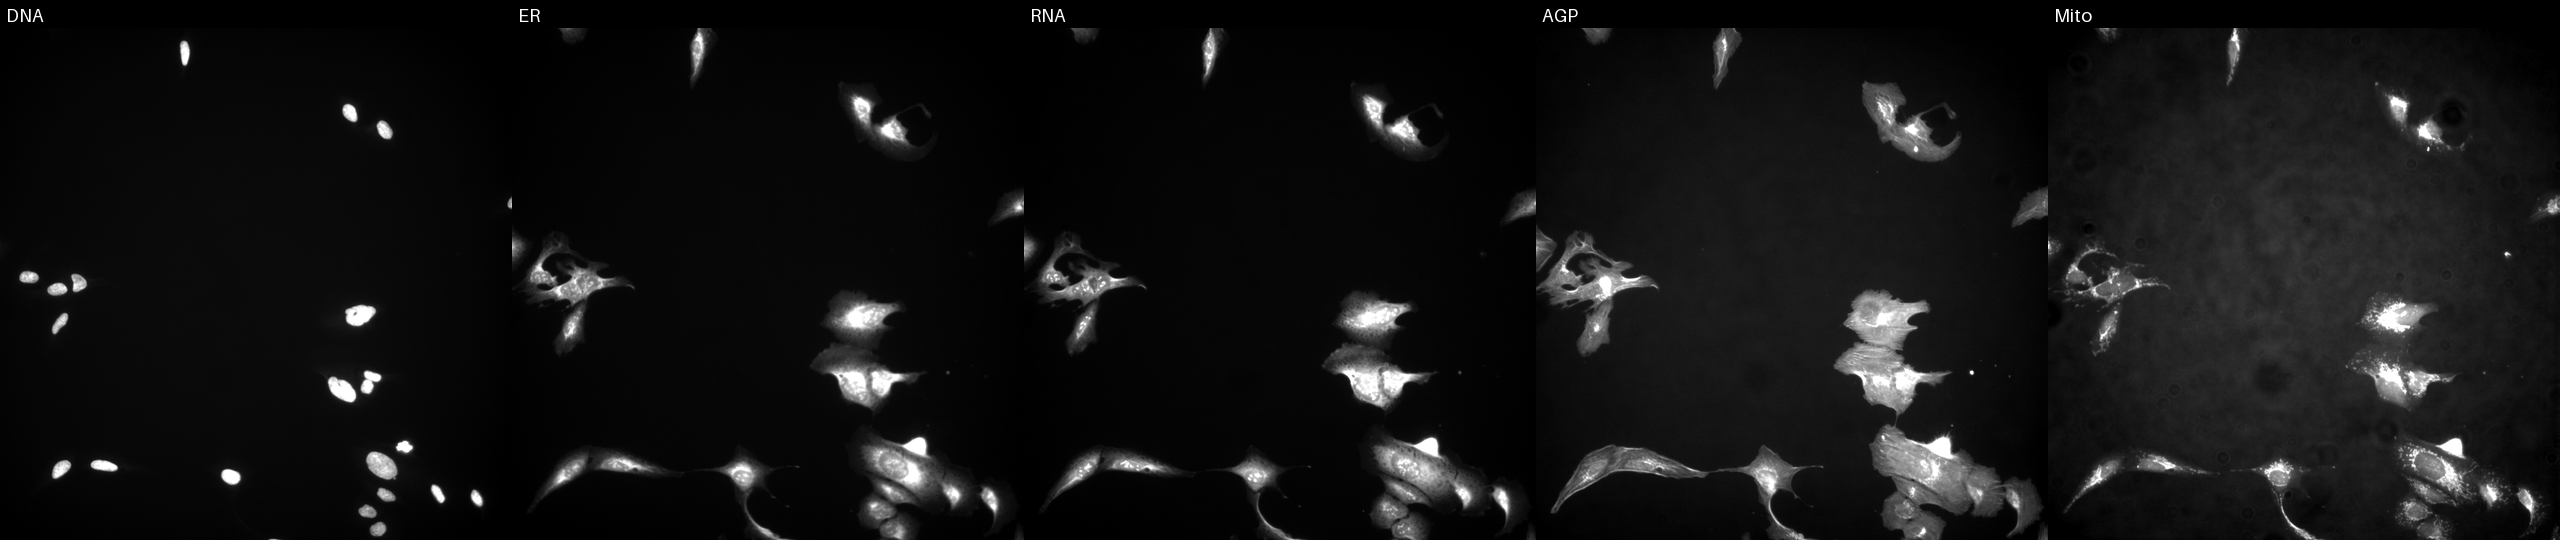
This image strip shows the five Cell Painting channels for a single field of U2OS cells overexpressing OR2C1 via ORF transduction. The five panels, left to right, show Hoechst 33342, concanavalin A, SYTO 14, phalloidin and WGA, MitoTracker.